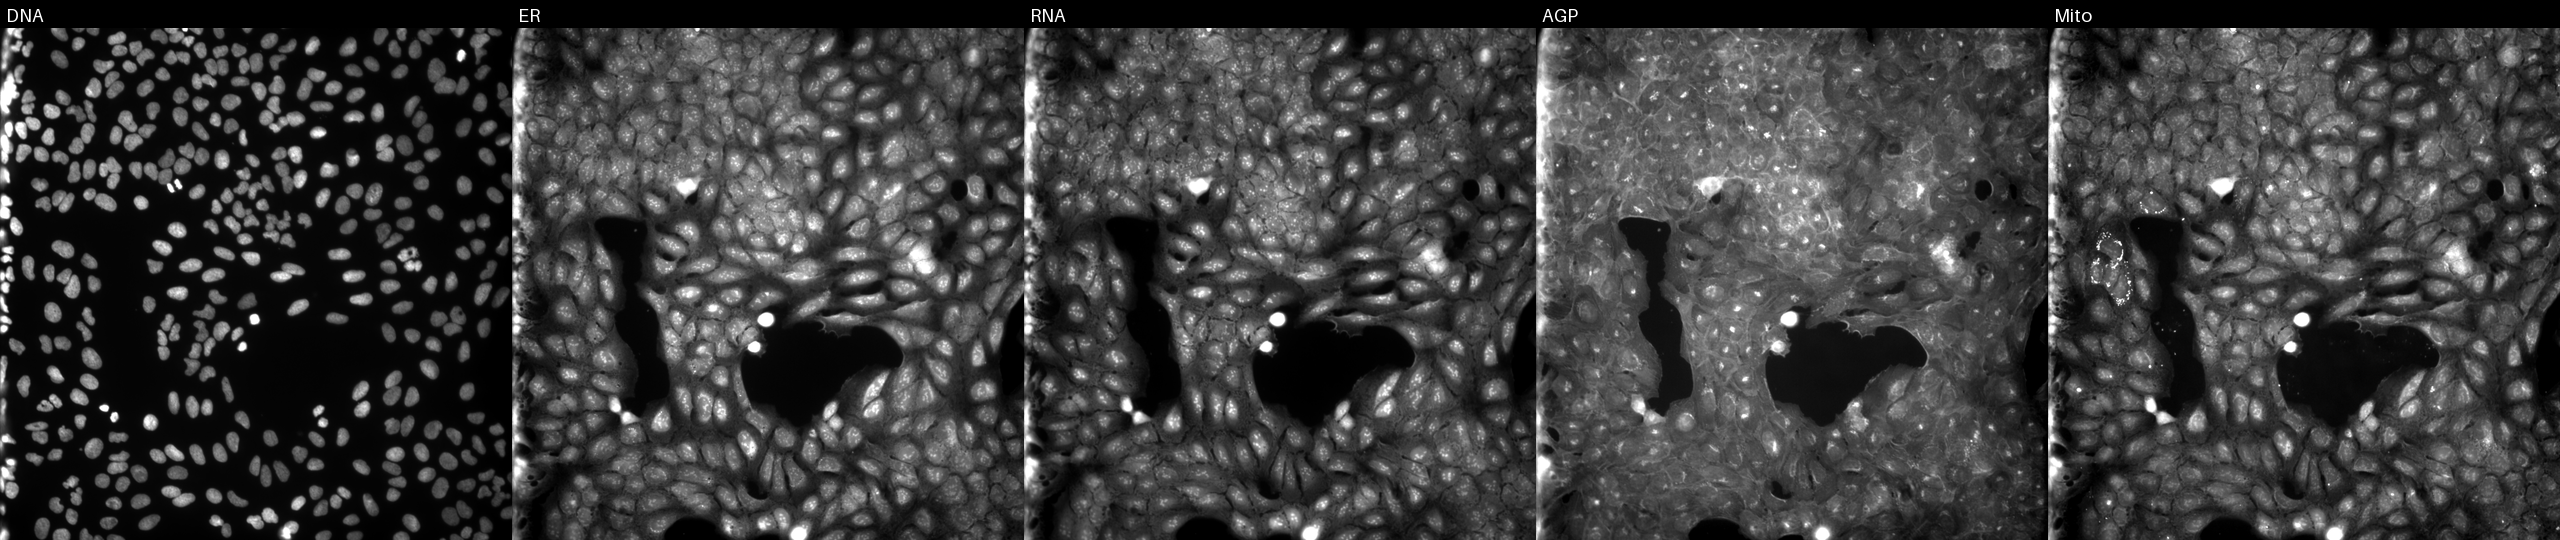
Panels show, left to right, Hoechst 33342, concanavalin A, SYTO 14, phalloidin and WGA, MitoTracker. U2OS osteosarcoma cells perturbed with a small-molecule compound (InChIKey NFHOHLNIFUOFOK-UHFFFAOYSA-N). Cell Painting assay, JUMP-CP dataset.